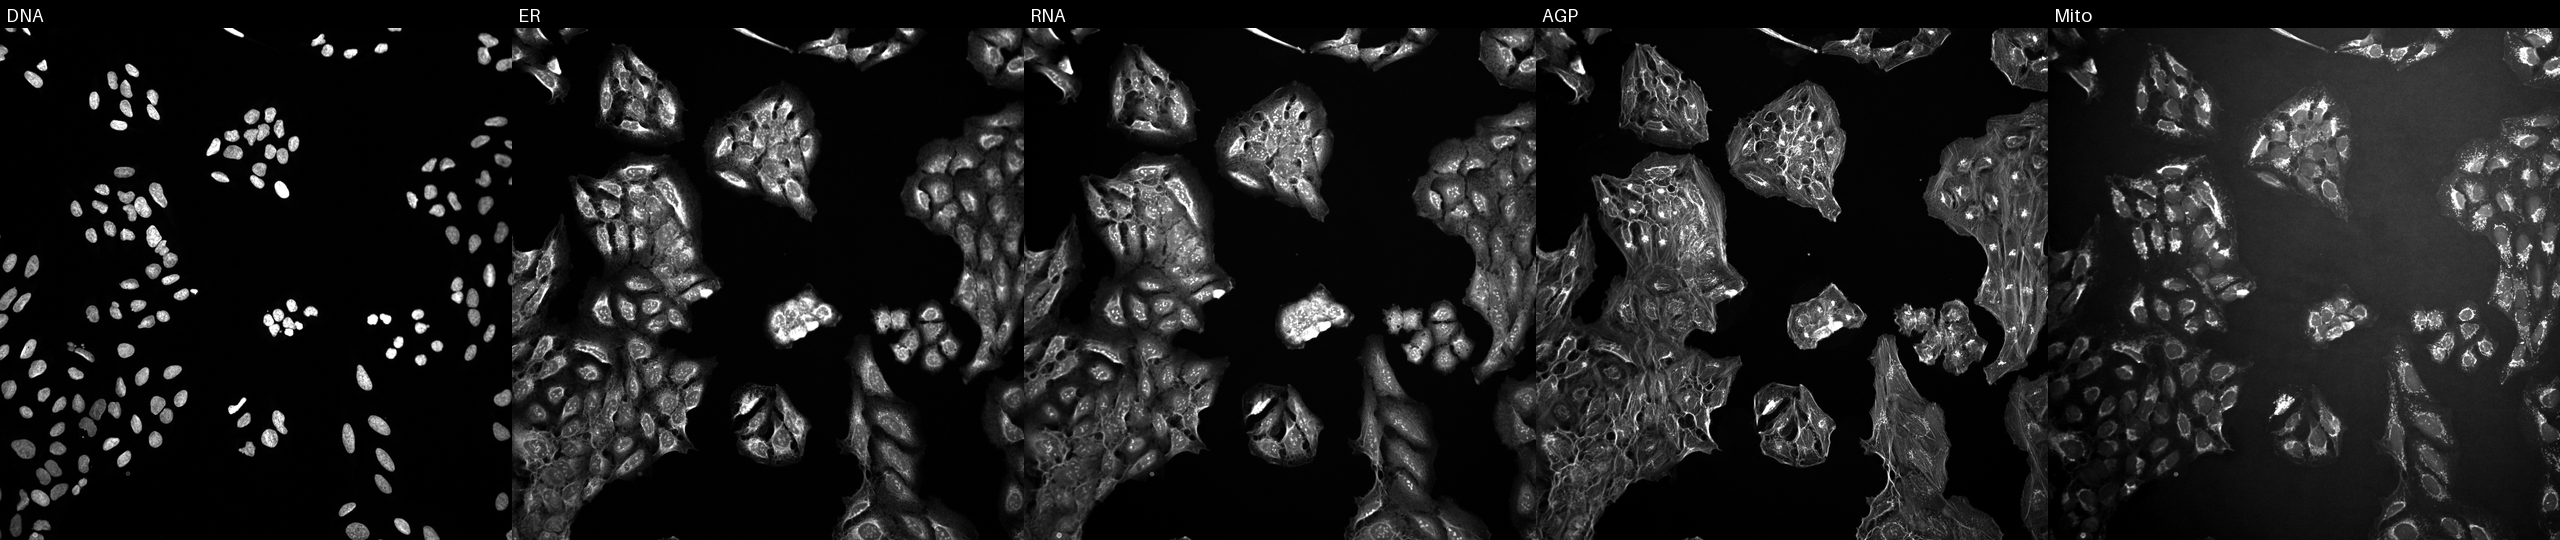
This image strip shows the five Cell Painting channels for a single field of U2OS cells untreated (empty-well control) (JUMP id JCP2022_999999). Panels show, left to right, DNA (nuclei); ER (endoplasmic reticulum); RNA (nucleoli and cytoplasmic RNA); AGP (actin cytoskeleton, Golgi, and plasma membrane); Mito (mitochondria). Source 10, plate Dest210531-152324, well E21.